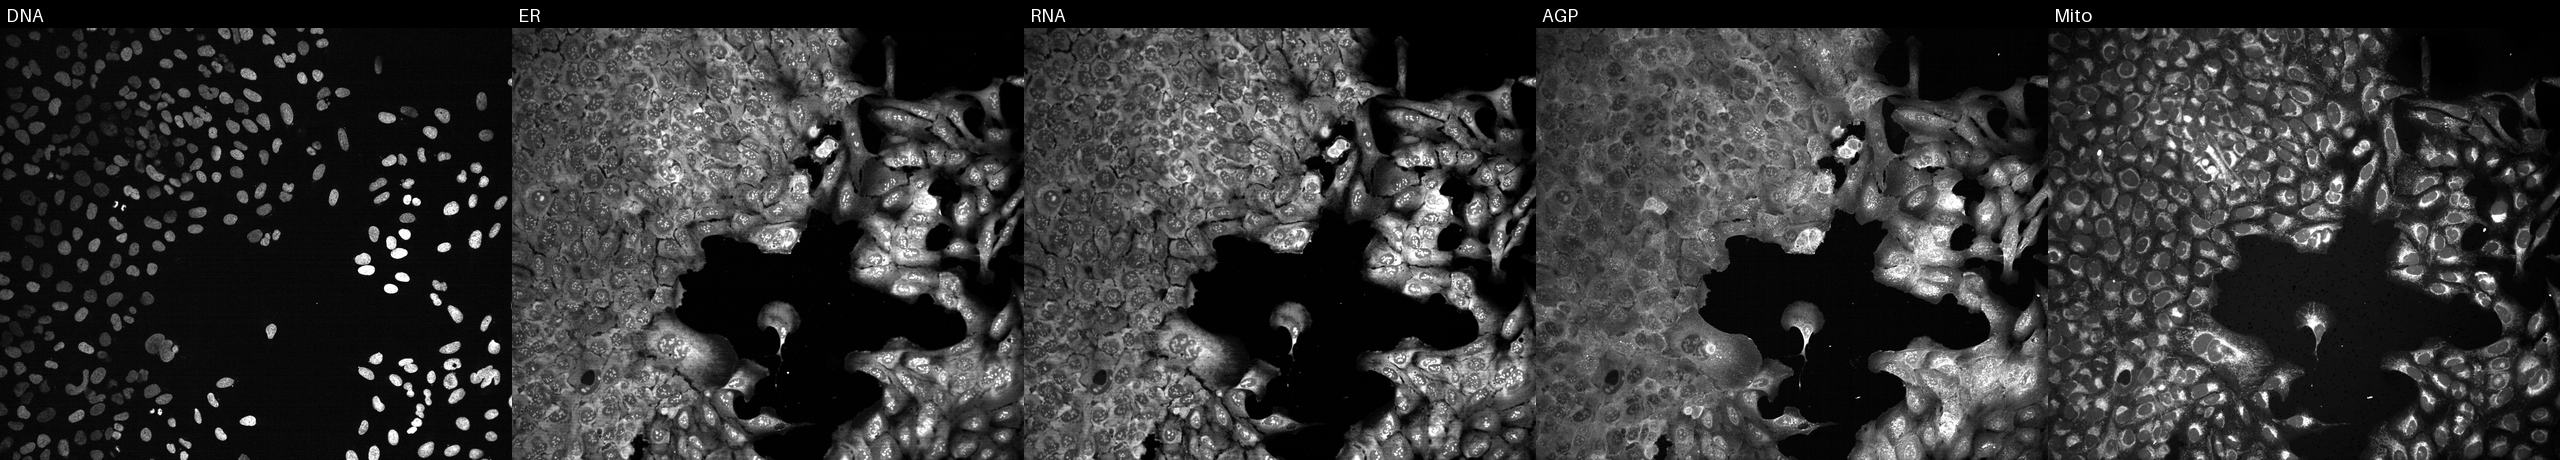
Five-channel Cell Painting image of U2OS cells following CRISPR knockout of GTPBP2. Panels show, left to right, DNA, ER, RNA, AGP, and Mito. Source 13, plate CP-CC9-R4-03, well D08.